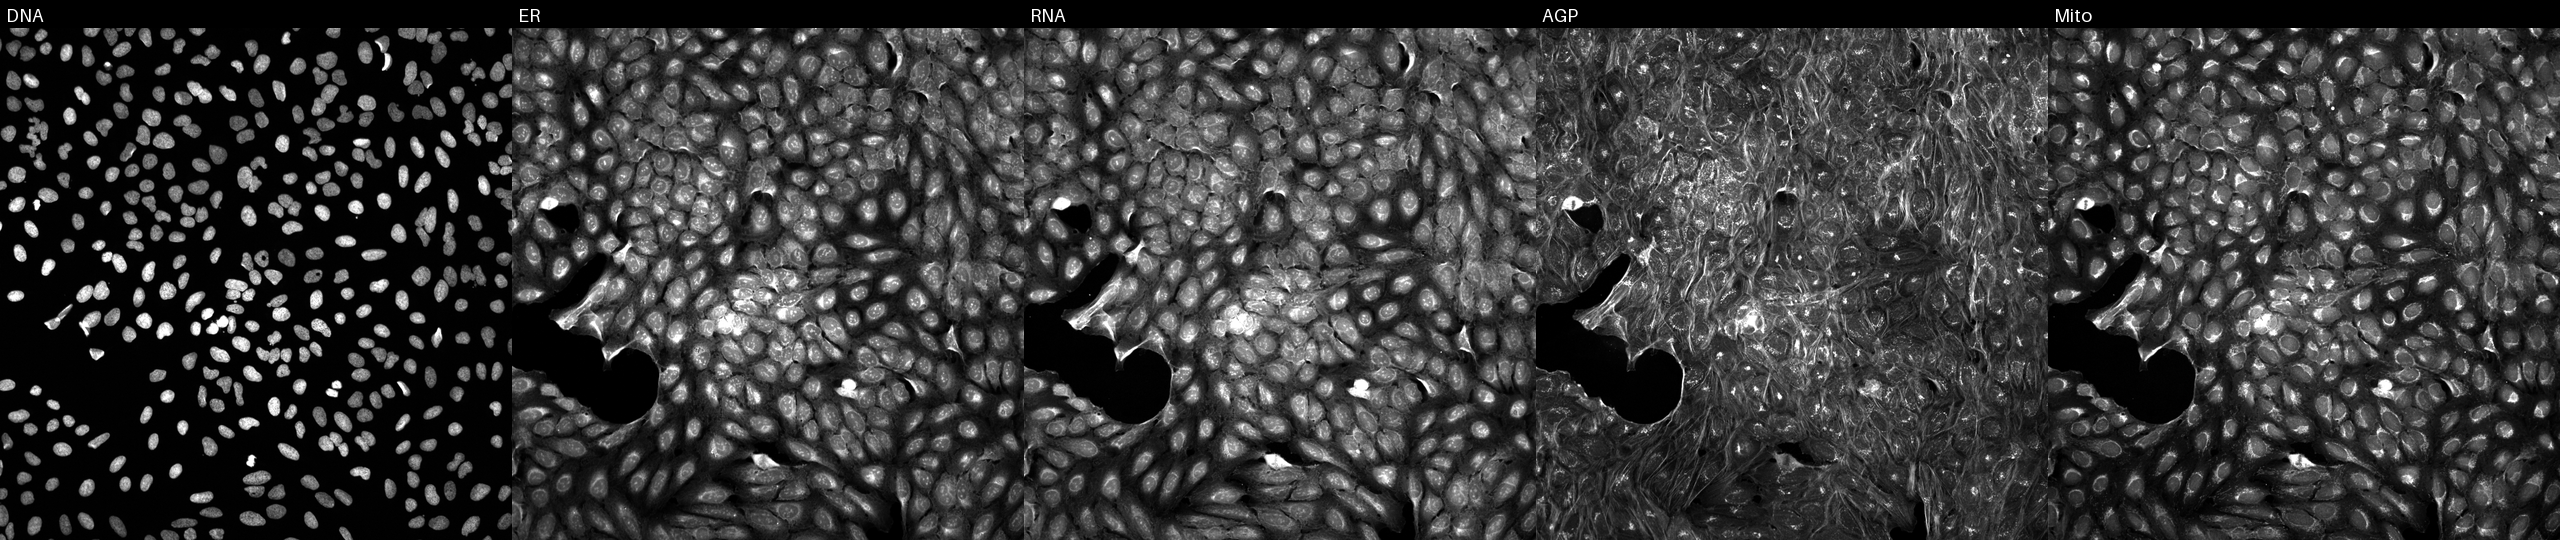
JUMP Cell Painting — COMPOUND plate. U2OS cells perturbed with a small-molecule compound (JUMP id JCP2022_084031). Panels show, left to right, DNA, ER, RNA, AGP, and Mito.